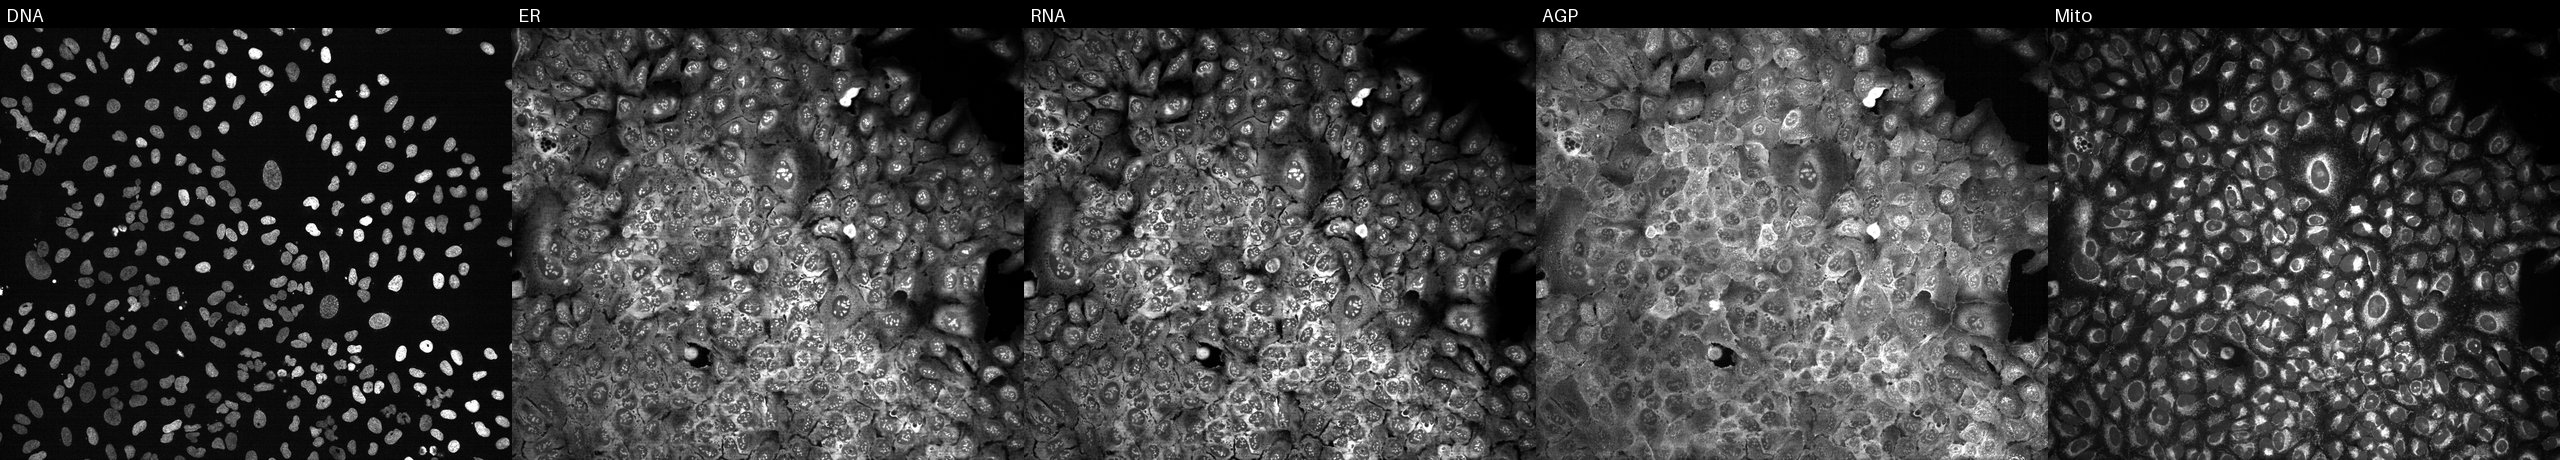
This image strip shows the five Cell Painting channels for a single field of U2OS cells CRISPR-edited to disrupt RAB6A. Channels (left→right): DNA (nuclei); ER (endoplasmic reticulum); RNA (nucleoli and cytoplasmic RNA); AGP (actin cytoskeleton, Golgi, and plasma membrane); Mito (mitochondria).